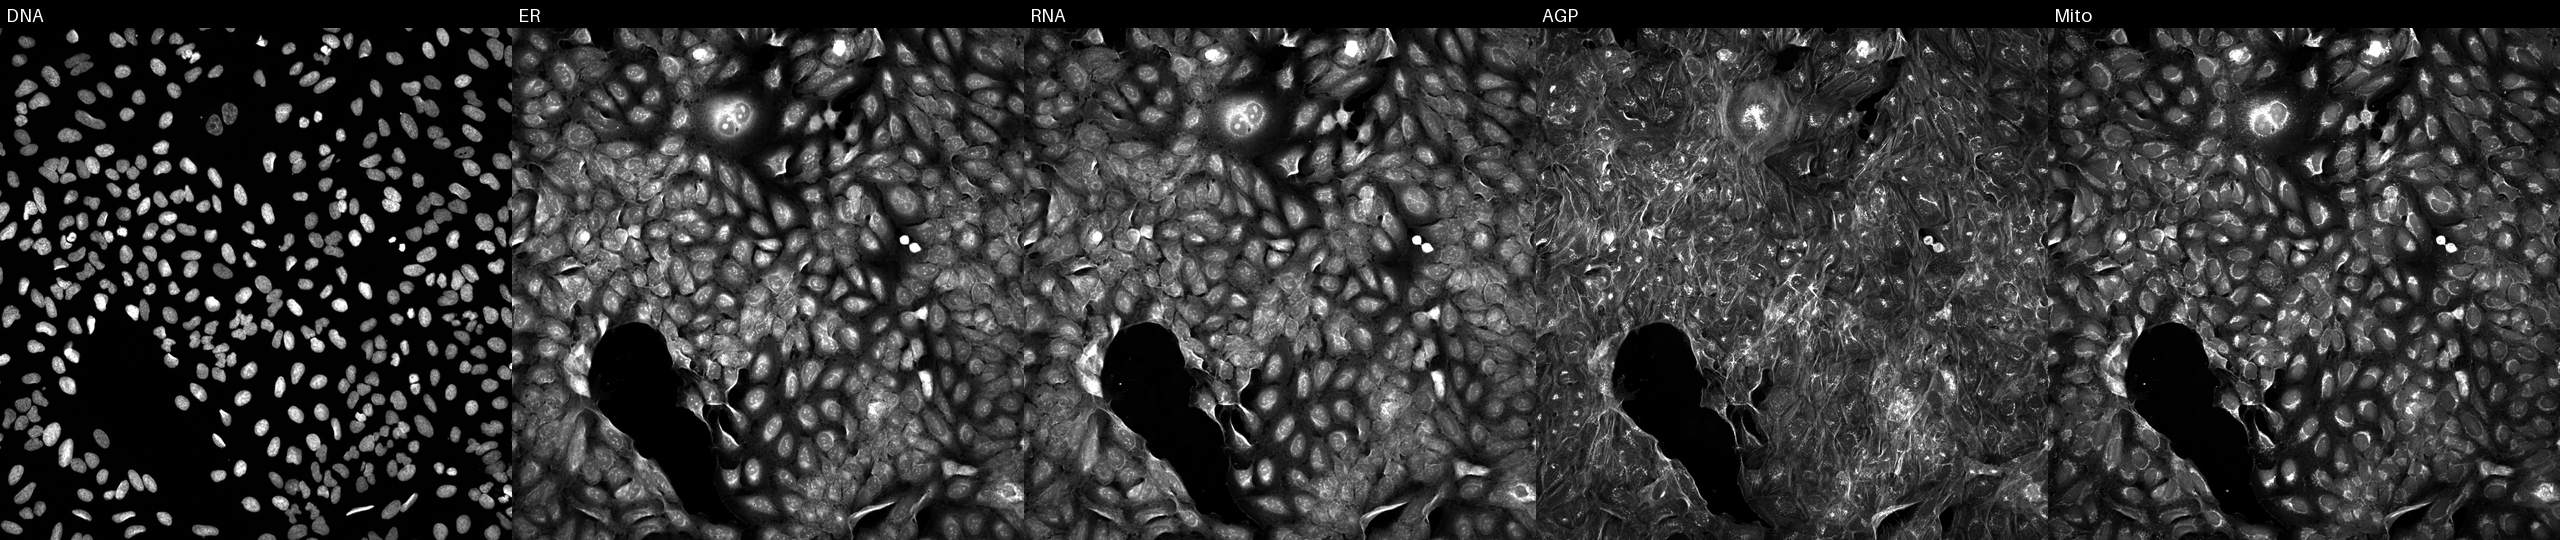
High-content fluorescence microscopy (Cell Painting). Cell line: U2OS. Perturbation: perturbed with a small-molecule compound (InChIKey PUHCDUCSTVQMKJ-UHFFFAOYSA-N) [SMILES: CC1(O)CCN(Cc2cccc3[nH]ccc23)CC1N1CCCC1] (JUMP id JCP2022_070977). Panels show, left to right, DNA (nuclei); ER (endoplasmic reticulum); RNA (nucleoli and cytoplasmic RNA); AGP (actin cytoskeleton, Golgi, and plasma membrane); Mito (mitochondria).